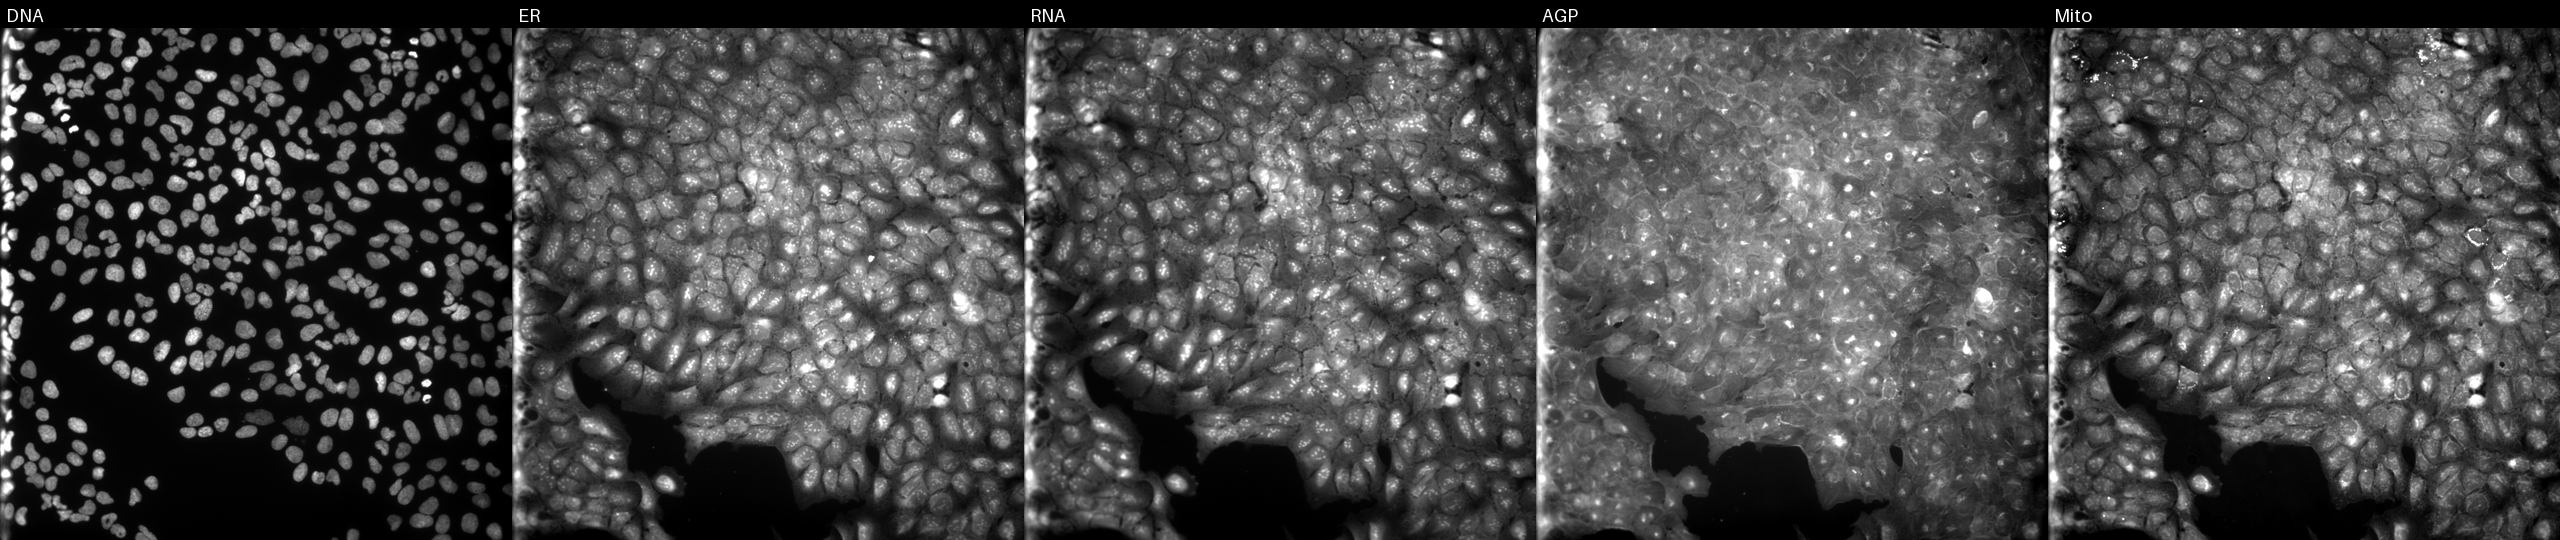
U2OS cells, Cell Painting assay, exposed to a small-molecule compound (InChIKey ICZBEVAVQGZWLK-UHFFFAOYSA-N) (JUMP id JCP2022_034282). Panels show, left to right, DNA (nuclei); ER (endoplasmic reticulum); RNA (nucleoli and cytoplasmic RNA); AGP (actin cytoskeleton, Golgi, and plasma membrane); Mito (mitochondria). Each panel is percentile-stretched 16-bit fluorescence. Source 9, plate GR00003382, well L15.